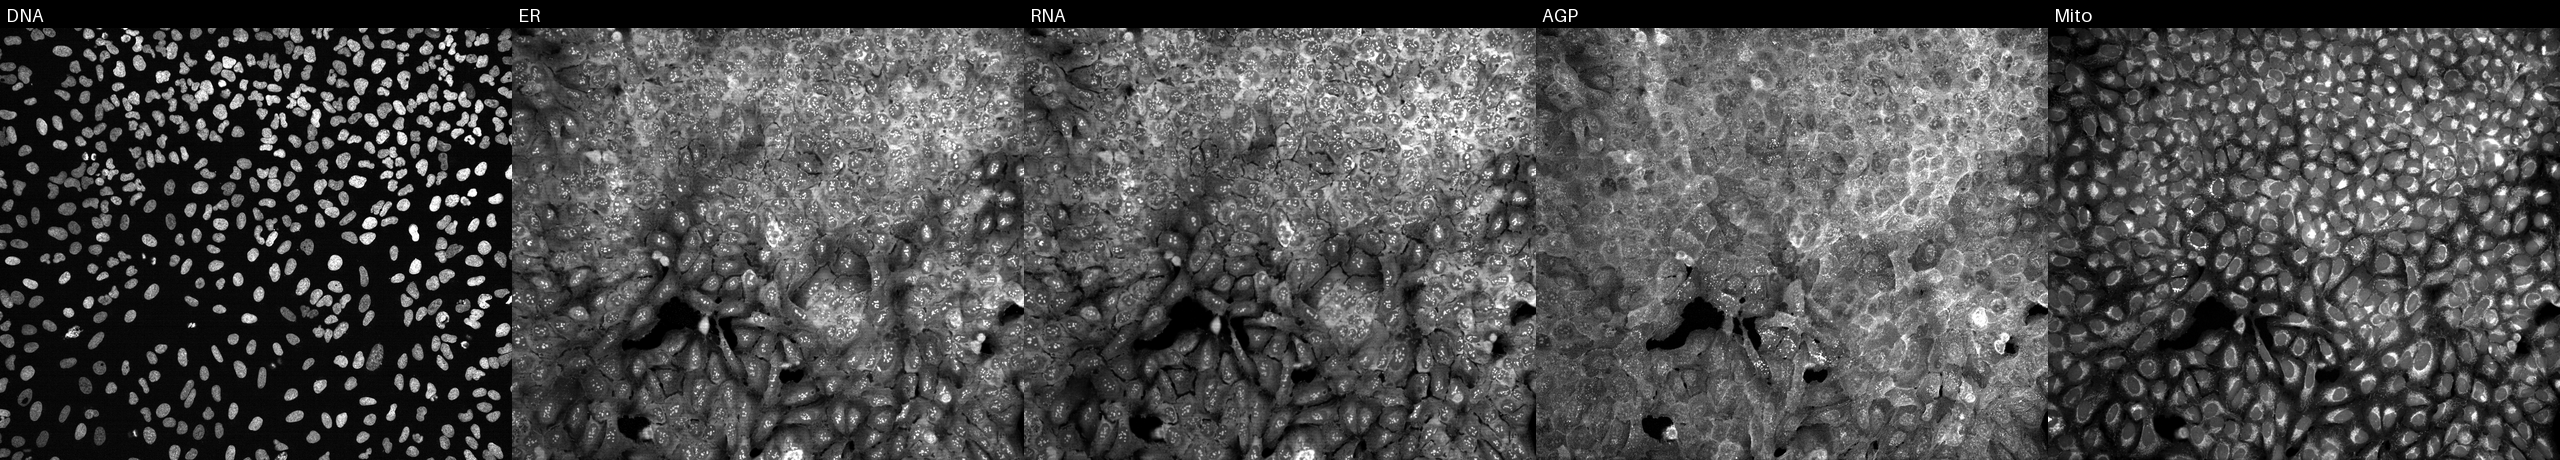
The five panels, left to right, show DNA (nuclei); ER (endoplasmic reticulum); RNA (nucleoli and cytoplasmic RNA); AGP (actin cytoskeleton, Golgi, and plasma membrane); Mito (mitochondria). U2OS osteosarcoma cells CRISPR-edited to disrupt GALNT18 (JUMP id JCP2022_802593). Cell Painting assay, JUMP-CP dataset.